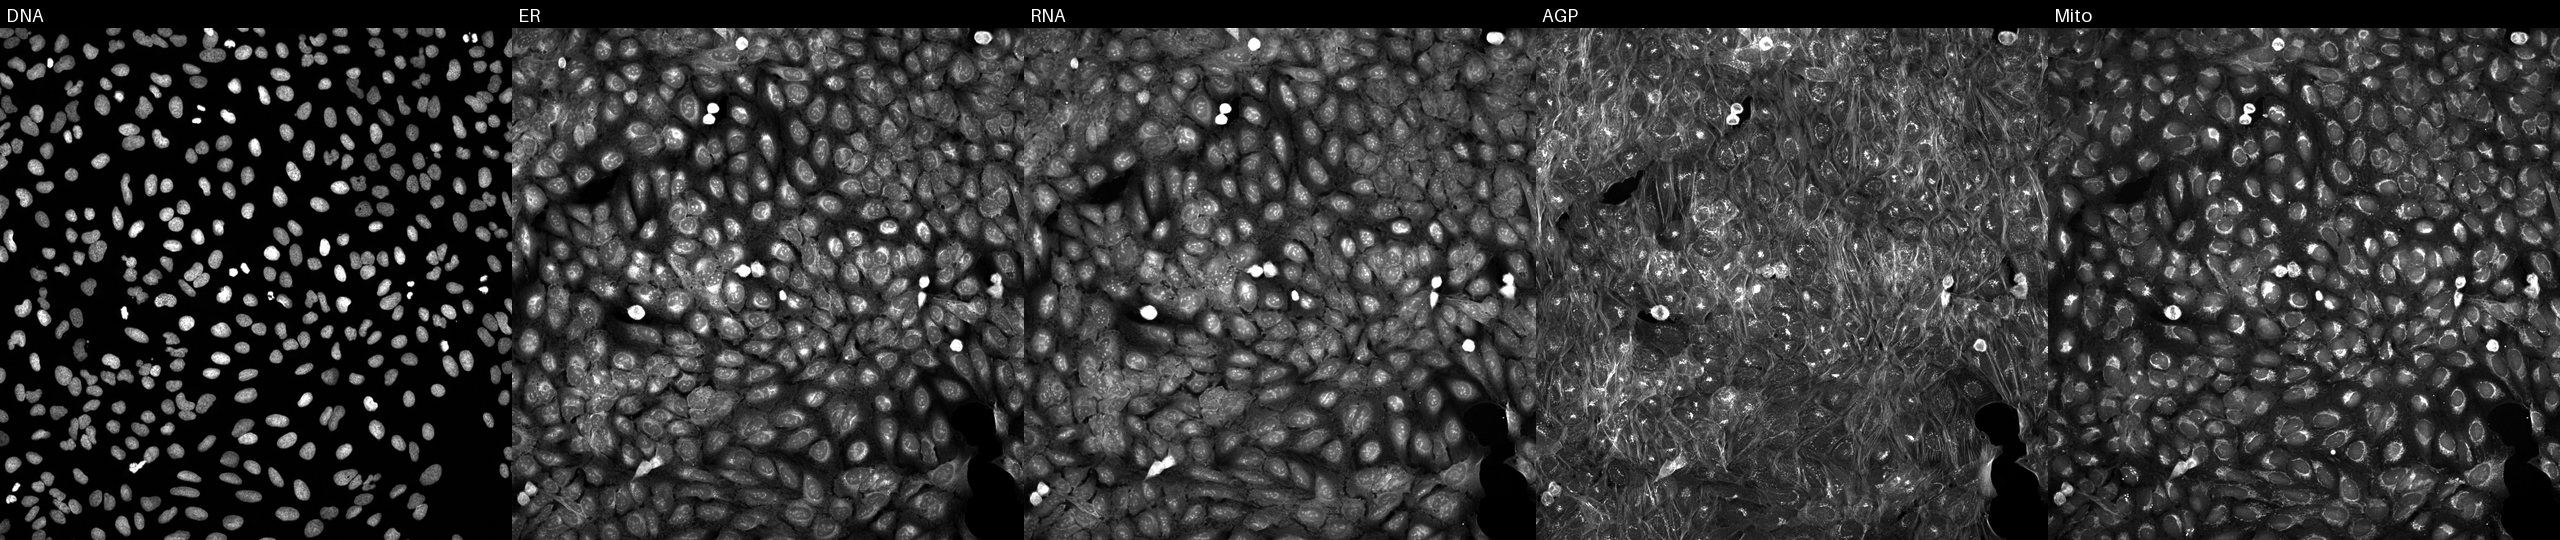
Channels (left→right): DNA (nuclei); ER (endoplasmic reticulum); RNA (nucleoli and cytoplasmic RNA); AGP (actin cytoskeleton, Golgi, and plasma membrane); Mito (mitochondria). U2OS osteosarcoma cells perturbed with a small-molecule compound (InChIKey WXPNDRBBWZMPQG-UHFFFAOYSA-N). Cell Painting assay, JUMP-CP dataset. Source 5, plate ACPJUM032, well F23.